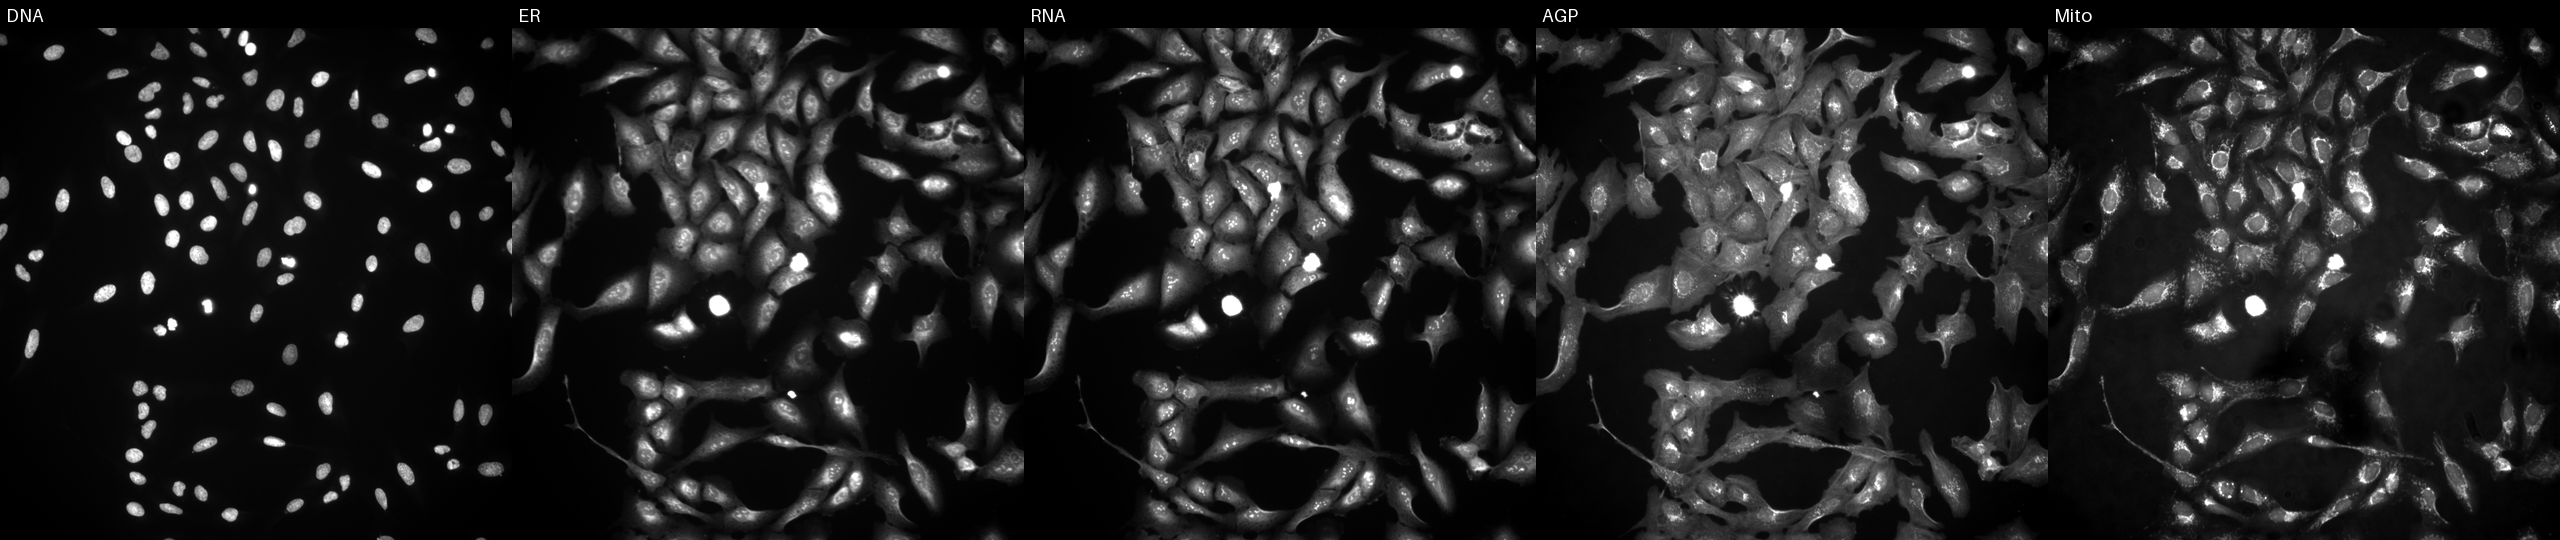
High-content fluorescence microscopy (Cell Painting). Cell line: U2OS. Perturbation: overexpressing TMEM213 via ORF transduction. Panels show, left to right, DNA (nuclei); ER (endoplasmic reticulum); RNA (nucleoli and cytoplasmic RNA); AGP (actin cytoskeleton, Golgi, and plasma membrane); Mito (mitochondria).